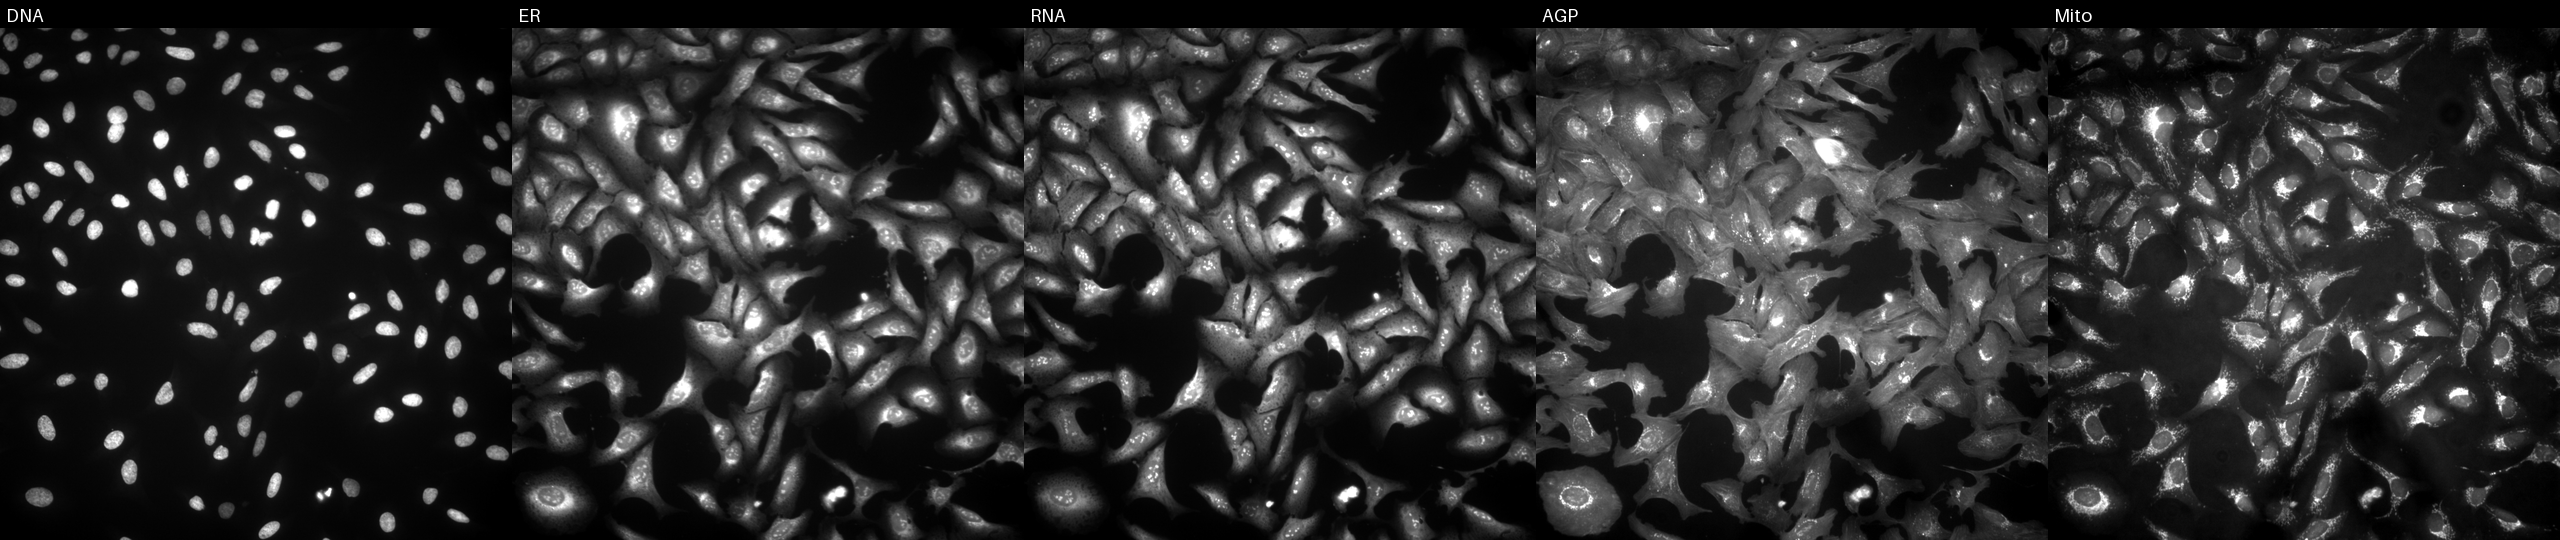
This image strip shows the five Cell Painting channels for a single field of U2OS cells overexpressing OXSM via ORF transduction. From left to right: DNA (nuclei); ER (endoplasmic reticulum); RNA (nucleoli and cytoplasmic RNA); AGP (actin cytoskeleton, Golgi, and plasma membrane); Mito (mitochondria).